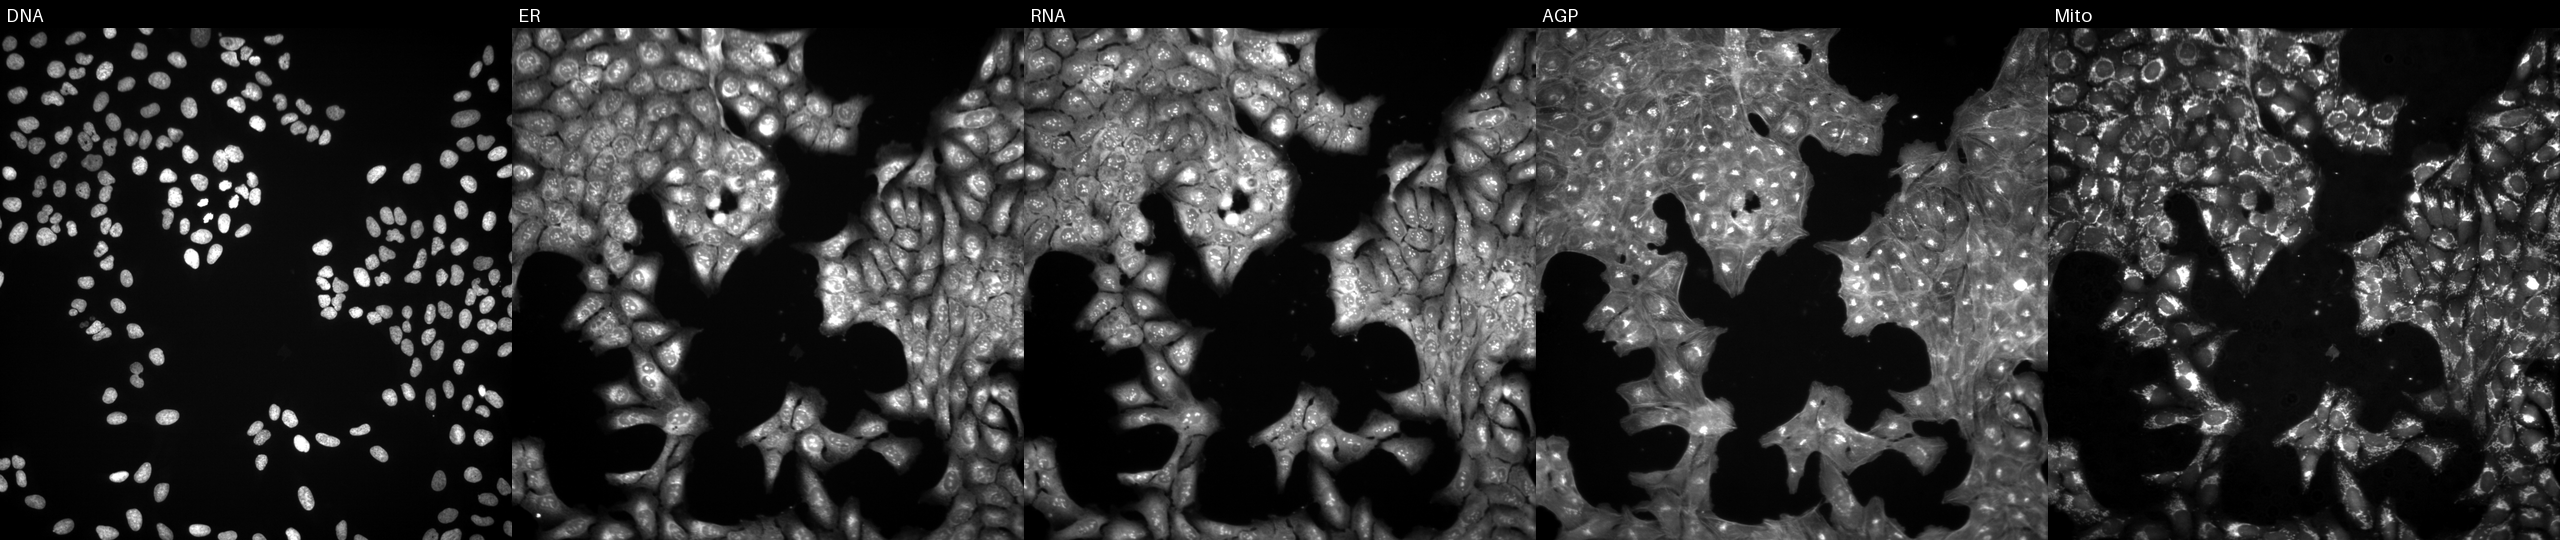
Channels (left→right): DNA (nuclei); ER (endoplasmic reticulum); RNA (nucleoli and cytoplasmic RNA); AGP (actin cytoskeleton, Golgi, and plasma membrane); Mito (mitochondria). U2OS osteosarcoma cells exposed to DMSO alone as a negative control (JUMP id JCP2022_033924). Cell Painting assay, JUMP-CP dataset.